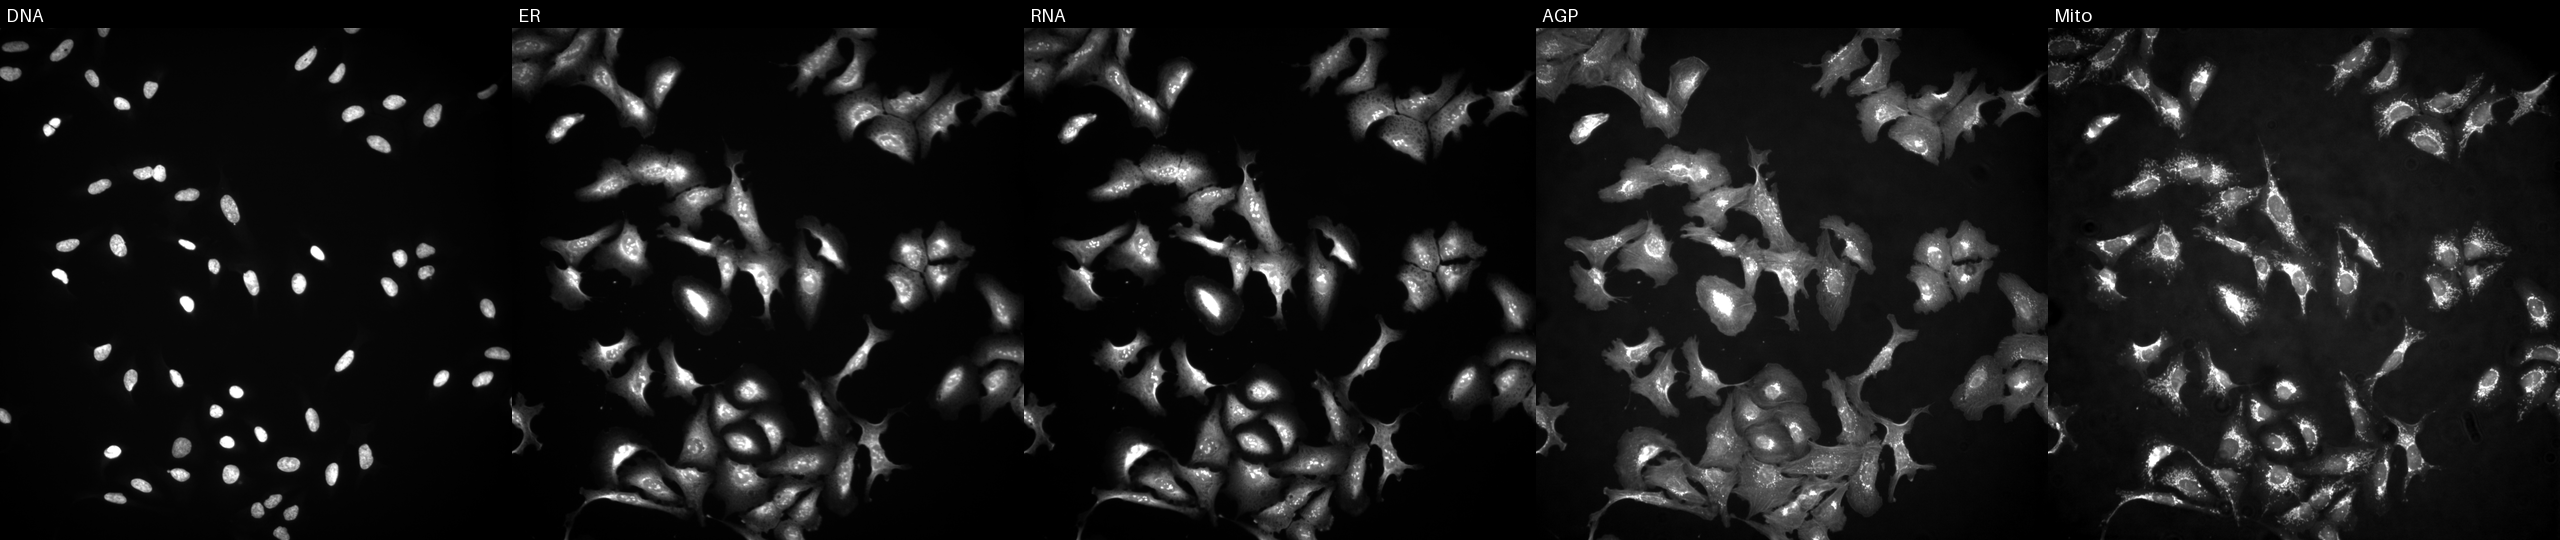
High-content fluorescence microscopy (Cell Painting). Cell line: U2OS. Perturbation: with YIPF4 overexpressed (ORF). Channels (left→right): Hoechst 33342, concanavalin A, SYTO 14, phalloidin and WGA, MitoTracker.